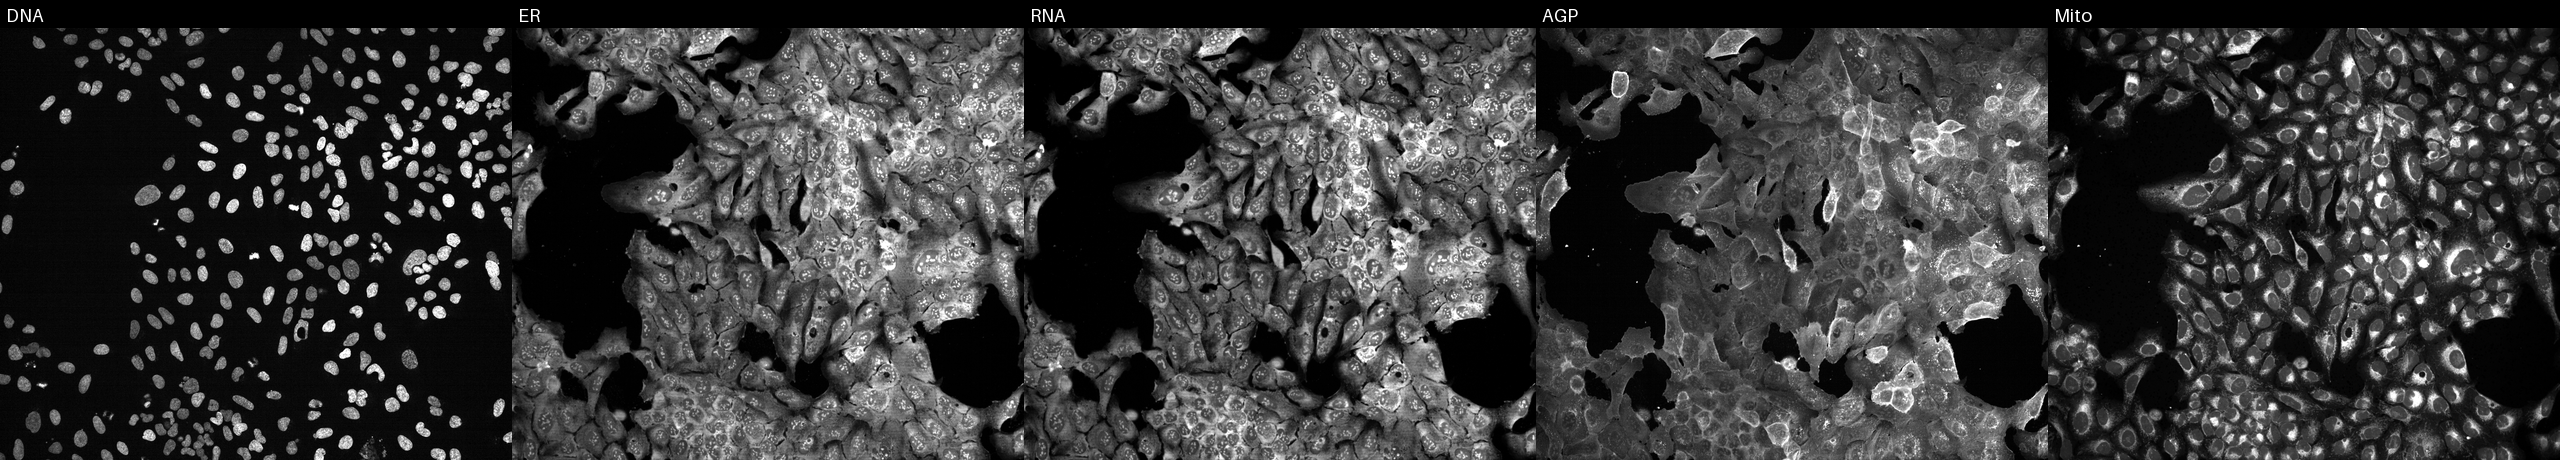
U2OS cells, Cell Painting assay, with KLK15 knocked out by CRISPR (JUMP id JCP2022_803724). Channels (left→right): DNA, ER, RNA, AGP, and Mito. Each panel is percentile-stretched 16-bit fluorescence. Source 13, plate CP-CC9-R6-19, well J11.